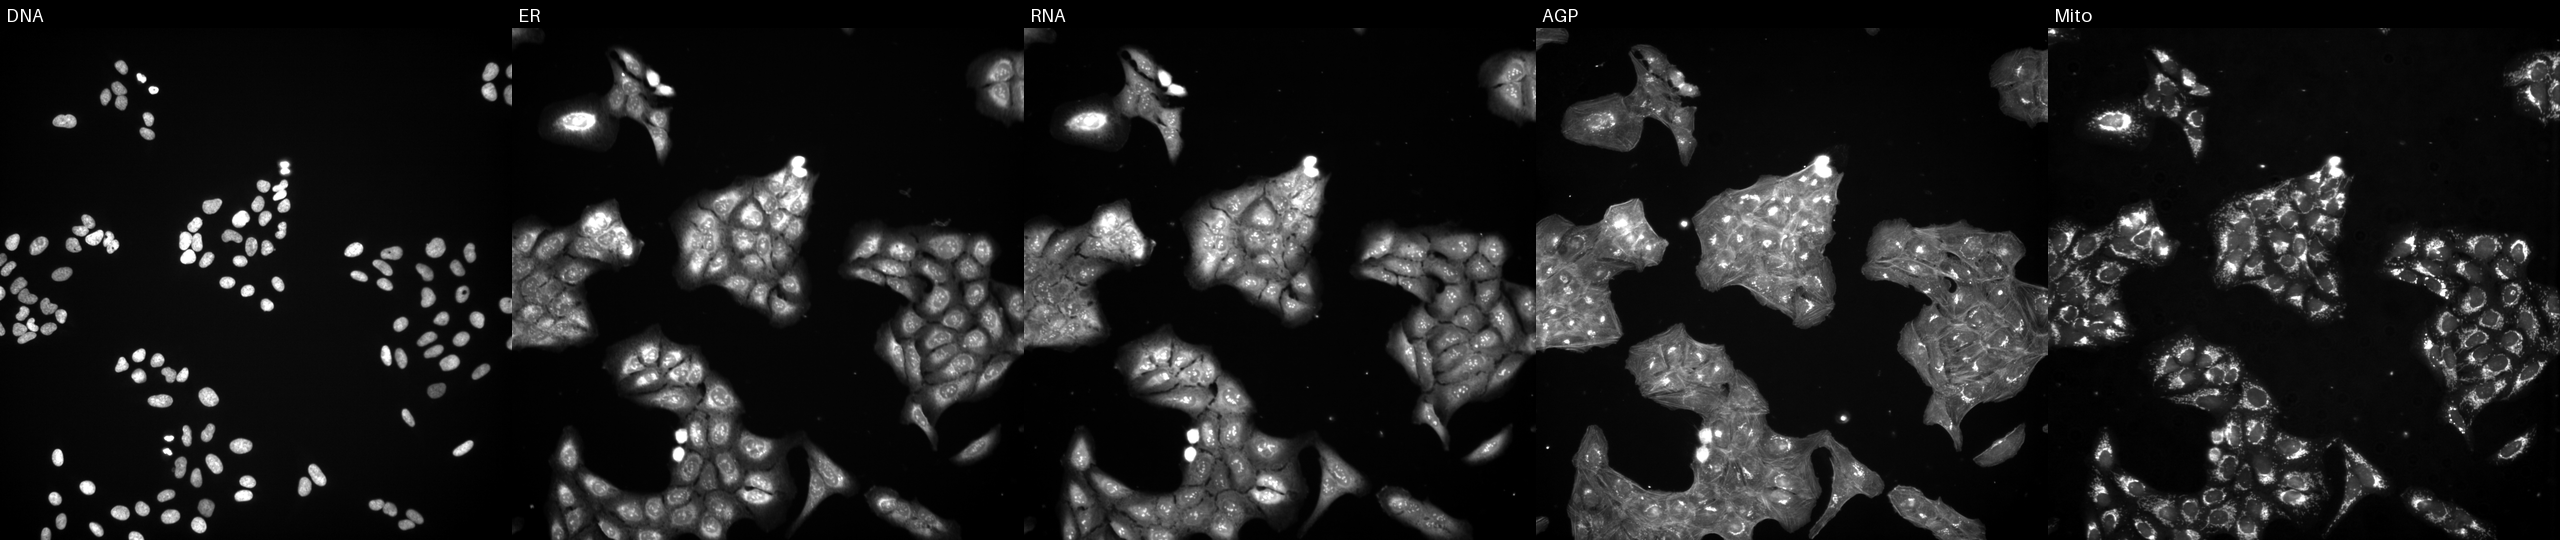
This image strip shows the five Cell Painting channels for a single field of U2OS cells treated with a small-molecule compound (JUMP id JCP2022_104629). From left to right: DNA, ER, RNA, AGP, and Mito.